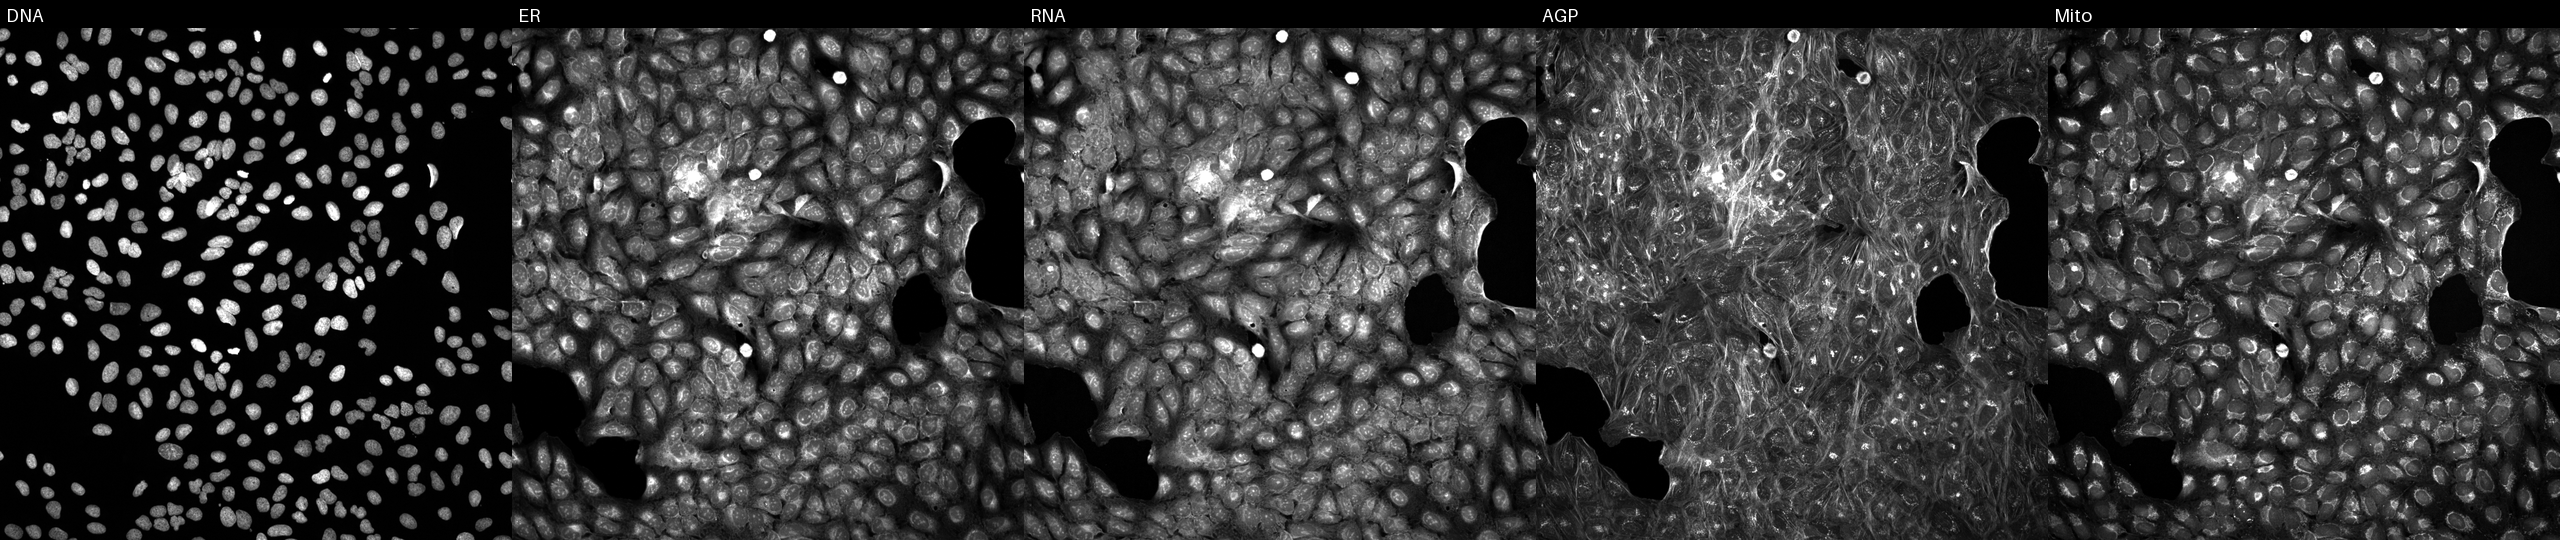
This image strip shows the five Cell Painting channels for a single field of U2OS cells exposed to a small-molecule compound (InChIKey PKCYYPHSCUSQDK-UHFFFAOYSA-N) (JUMP id JCP2022_069131). Channels (left→right): DNA (nuclei); ER (endoplasmic reticulum); RNA (nucleoli and cytoplasmic RNA); AGP (actin cytoskeleton, Golgi, and plasma membrane); Mito (mitochondria). Source 5, plate ACPJUM012, well G18.